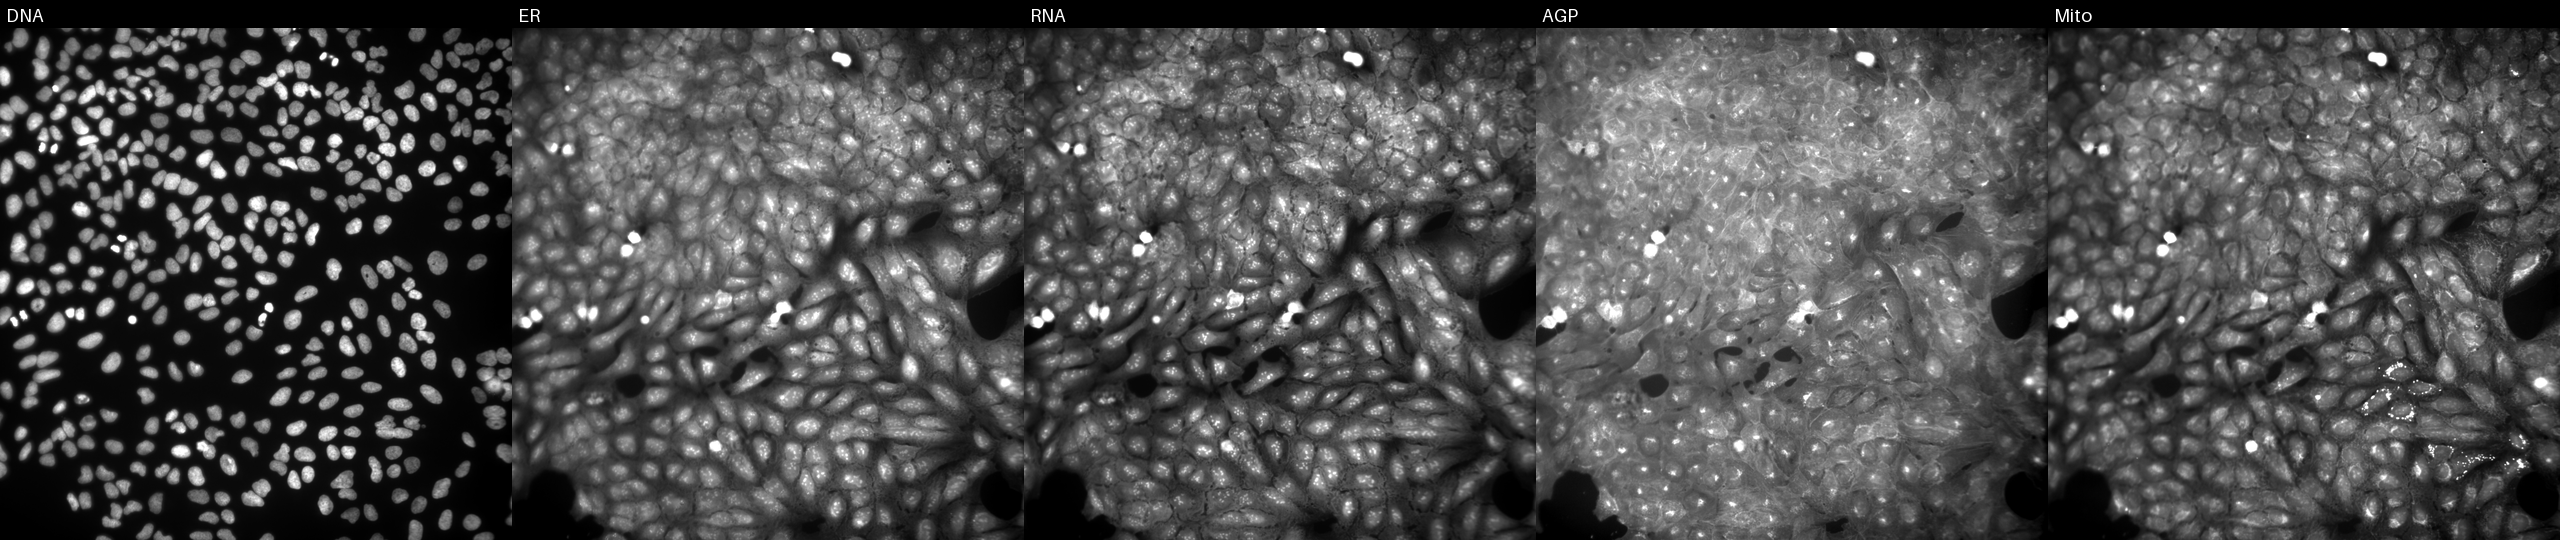
High-content fluorescence microscopy (Cell Painting). Cell line: U2OS. Perturbation: exposed to a small-molecule compound. Panels show, left to right, Hoechst 33342, concanavalin A, SYTO 14, phalloidin and WGA, MitoTracker.